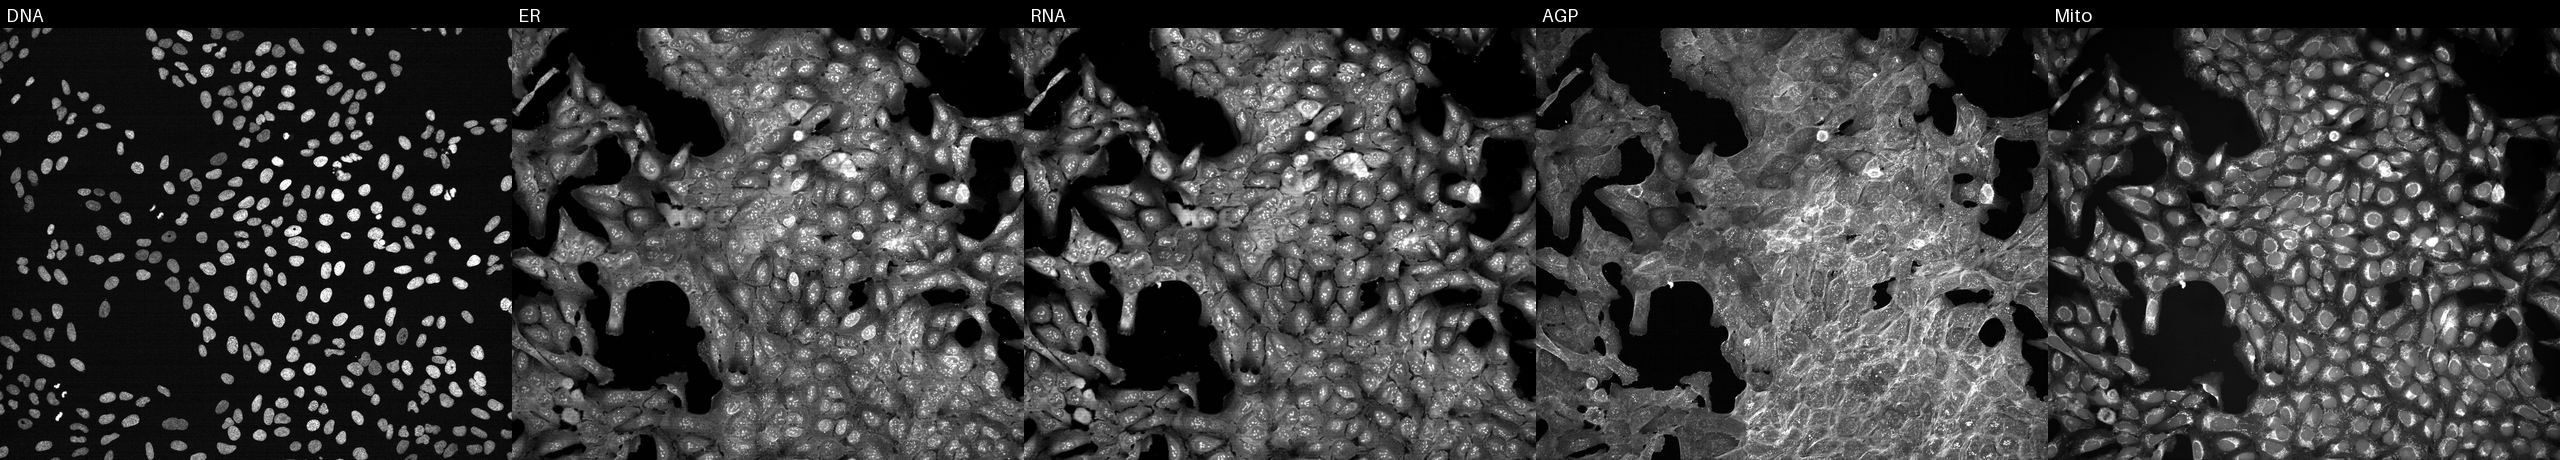
High-content fluorescence microscopy (Cell Painting). Cell line: U2OS. Perturbation: perturbed with a small-molecule compound (InChIKey QFWCYNPOPKQOKV-UHFFFAOYSA-N). The five panels, left to right, show DNA (nuclei); ER (endoplasmic reticulum); RNA (nucleoli and cytoplasmic RNA); AGP (actin cytoskeleton, Golgi, and plasma membrane); Mito (mitochondria).